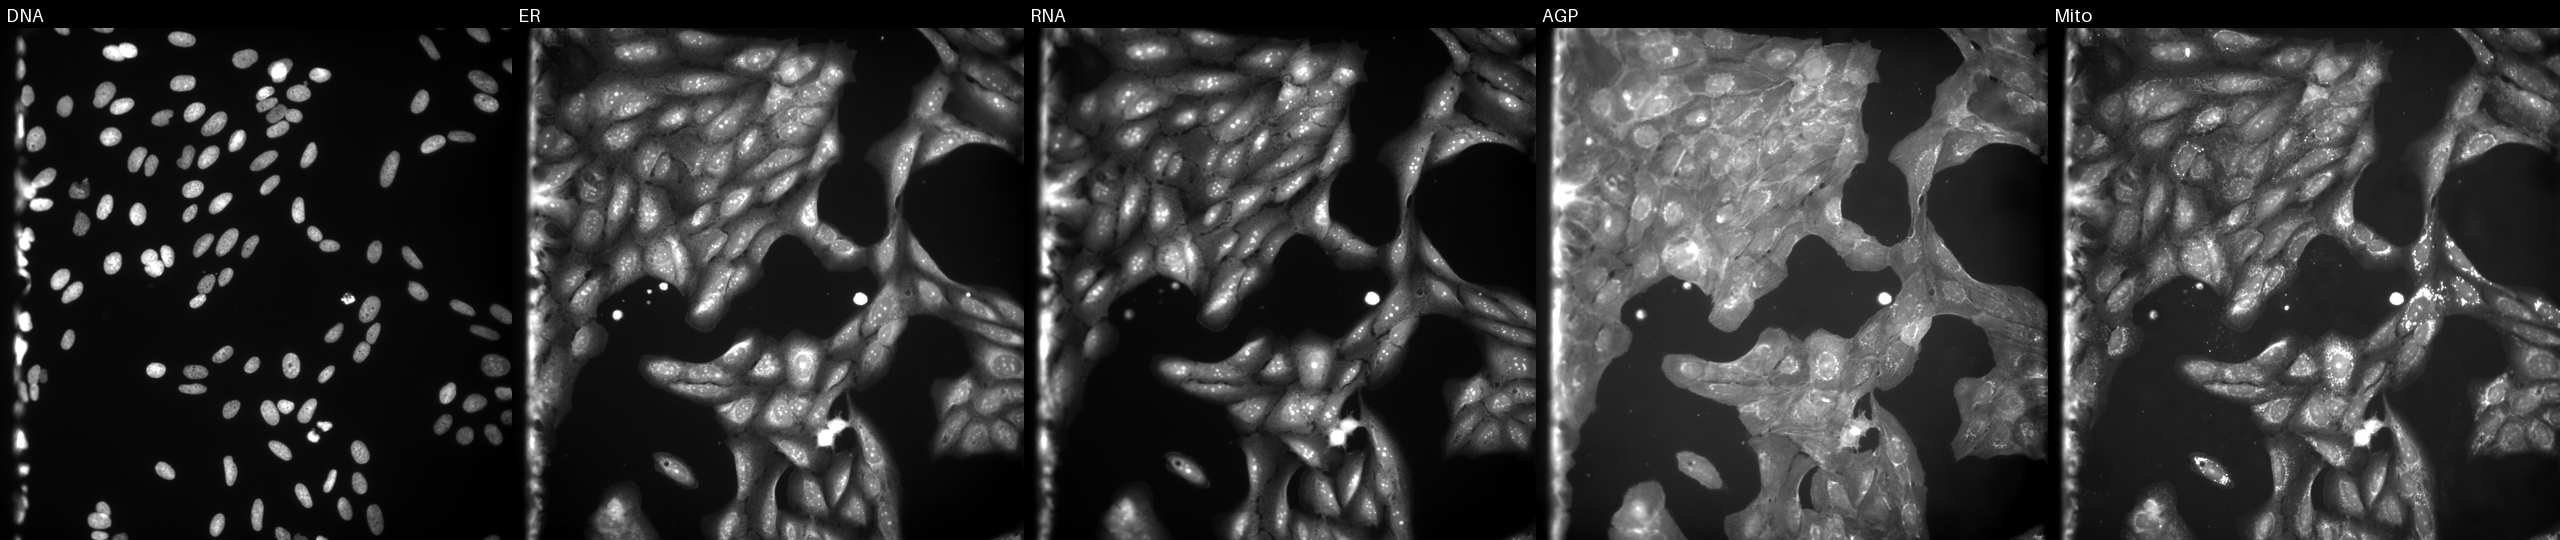
U2OS cells, Cell Painting assay, exposed to a small-molecule compound (InChIKey NDKYICANXPTKKC-UHFFFAOYSA-N) [SMILES: CCOc1ccc2[nH]c3cc([N+](=O)[O-])ccc3c(=N)c2c1] (JUMP id JCP2022_058271). The five panels, left to right, show DNA (nuclei); ER (endoplasmic reticulum); RNA (nucleoli and cytoplasmic RNA); AGP (actin cytoskeleton, Golgi, and plasma membrane); Mito (mitochondria). Each panel is percentile-stretched 16-bit fluorescence. Source 9, plate GR00003381, well I05.